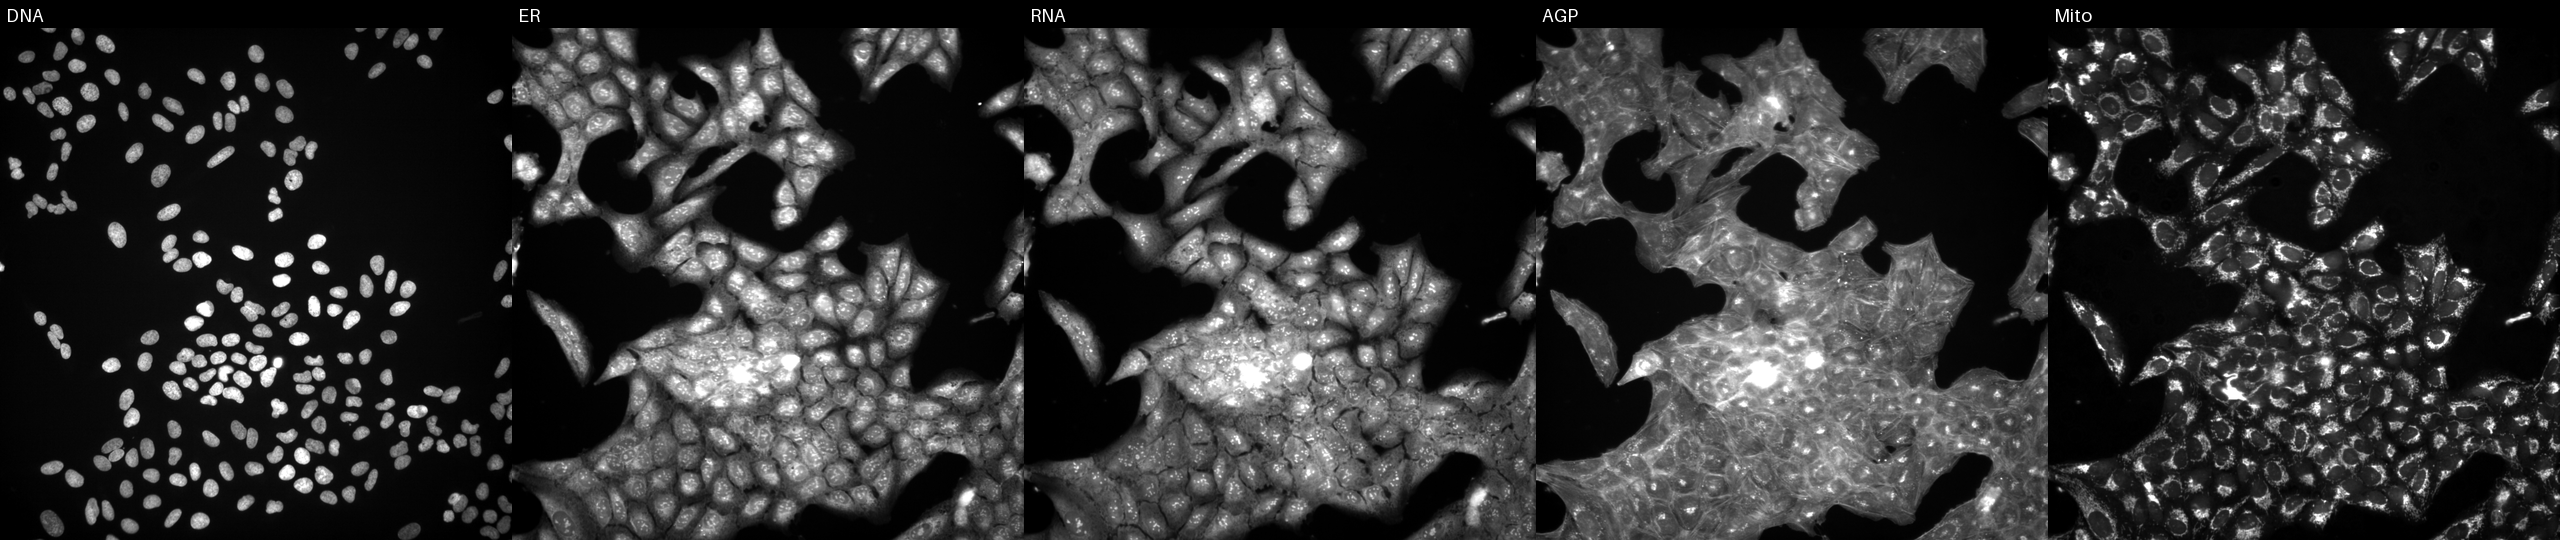
This image strip shows the five Cell Painting channels for a single field of U2OS cells perturbed with a small-molecule compound (InChIKey YULUCECVQOCQFQ-UHFFFAOYSA-N). The five panels, left to right, show DNA (nuclei); ER (endoplasmic reticulum); RNA (nucleoli and cytoplasmic RNA); AGP (actin cytoskeleton, Golgi, and plasma membrane); Mito (mitochondria).